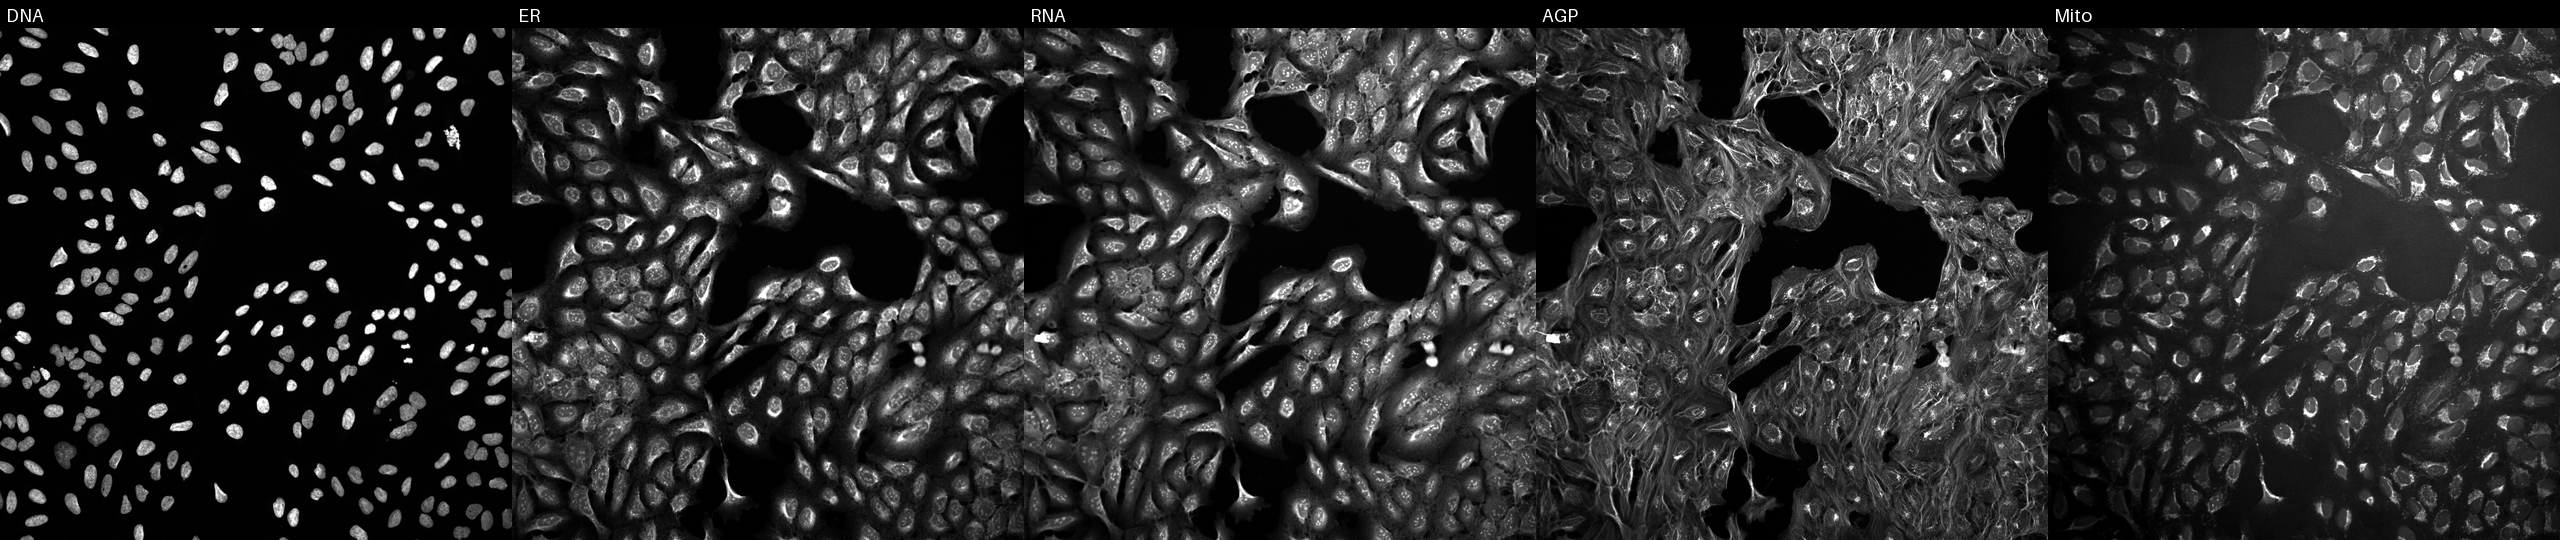
JUMP Cell Painting — COMPOUND plate. U2OS cells in an empty control well (no perturbation) (JUMP id JCP2022_999999). Panels show, left to right, DNA (nuclei); ER (endoplasmic reticulum); RNA (nucleoli and cytoplasmic RNA); AGP (actin cytoskeleton, Golgi, and plasma membrane); Mito (mitochondria).